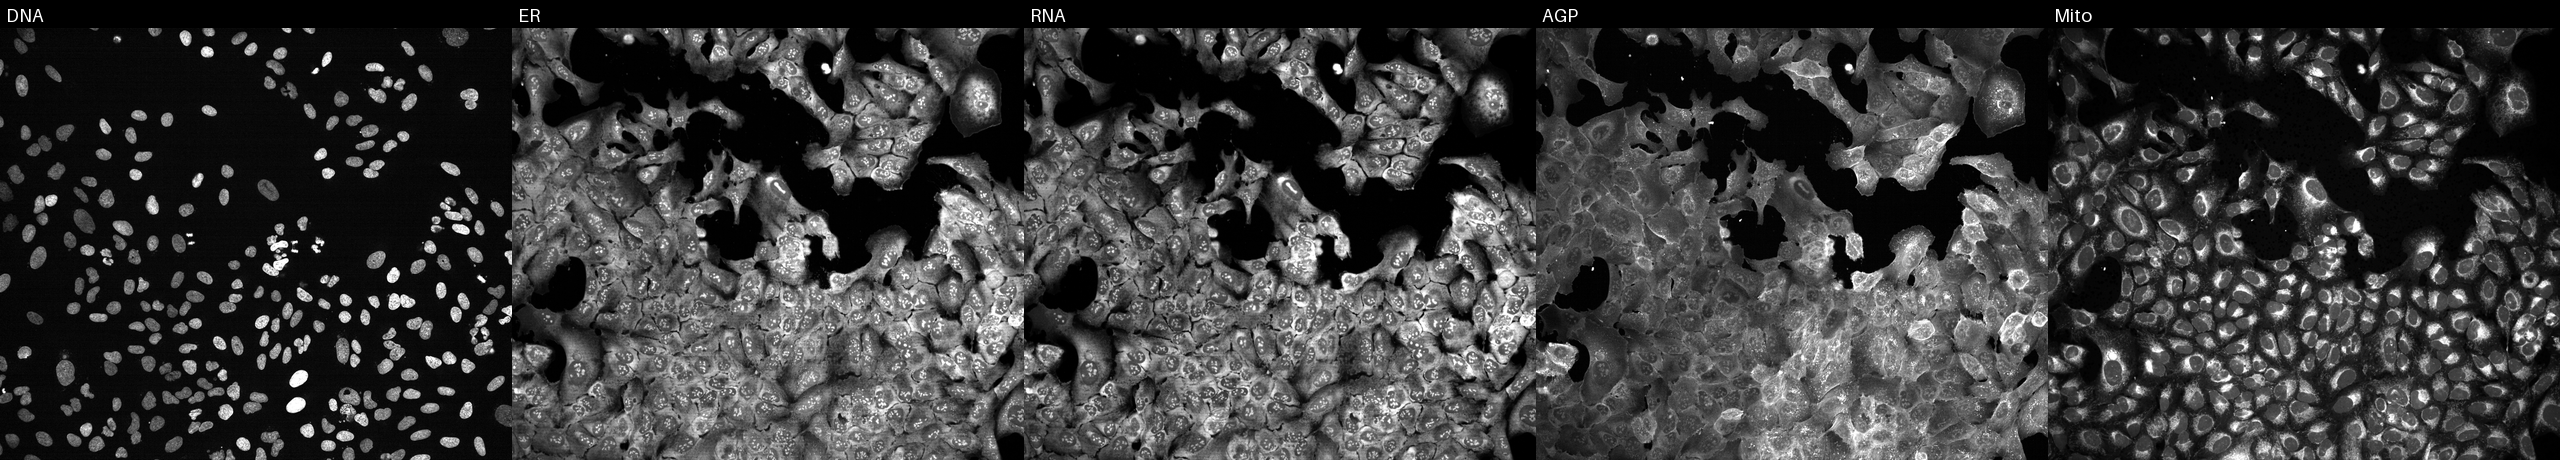
JUMP Cell Painting — CRISPR plate. U2OS cells with ACOT4 knocked out by CRISPR. Panels show, left to right, DNA (nuclei); ER (endoplasmic reticulum); RNA (nucleoli and cytoplasmic RNA); AGP (actin cytoskeleton, Golgi, and plasma membrane); Mito (mitochondria). Source 13, plate CP-CC9-R6-19, well C12.